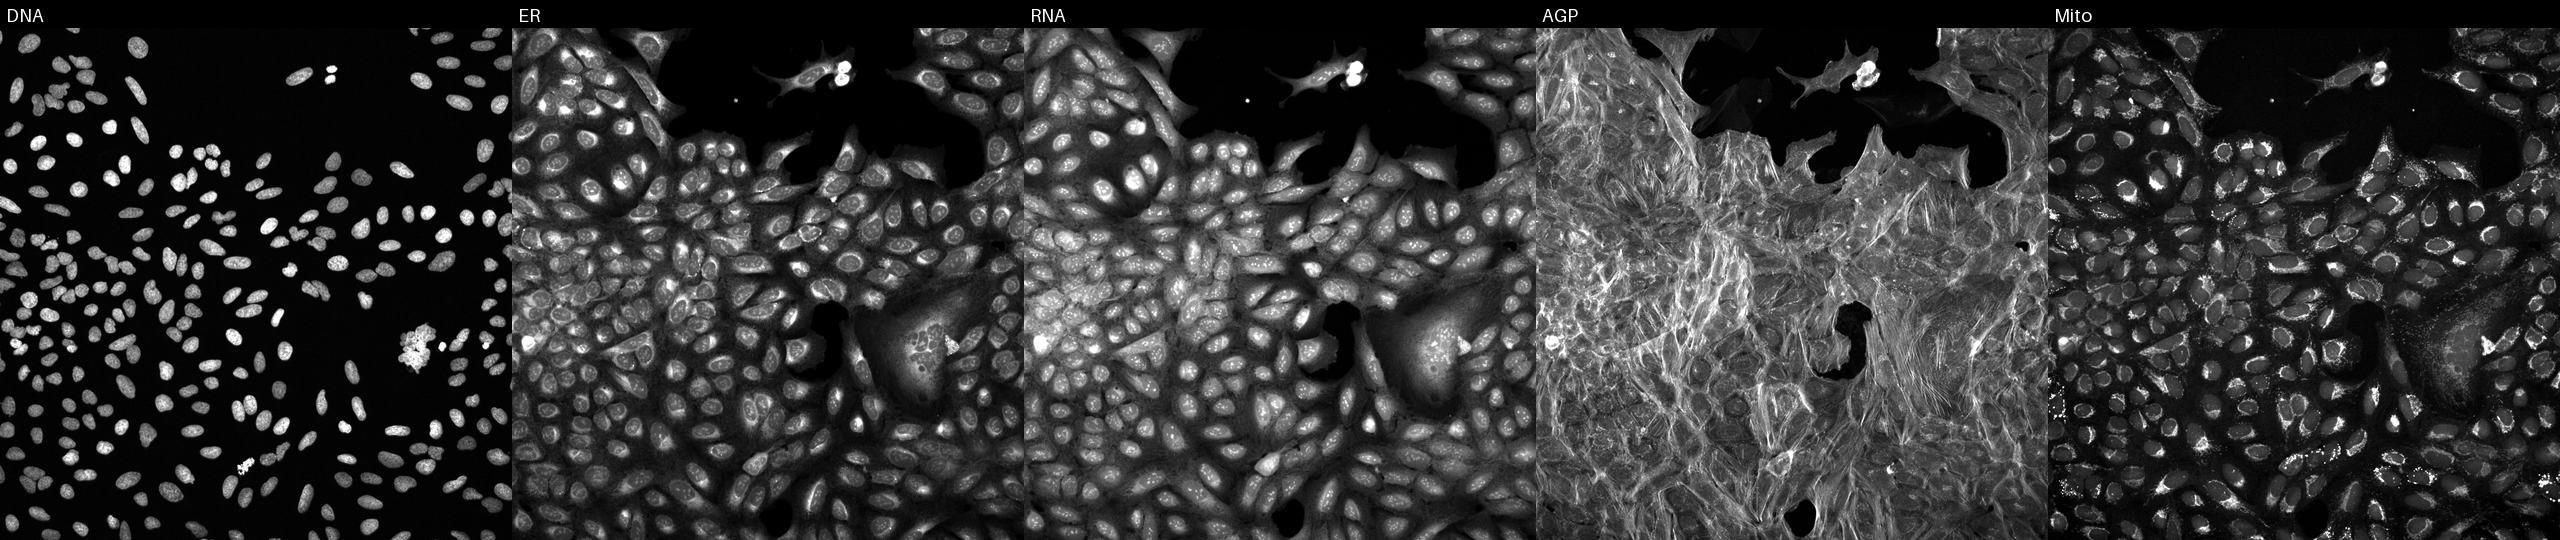
High-content fluorescence microscopy (Cell Painting). Cell line: U2OS. Perturbation: exposed to a small-molecule compound (InChIKey PZBPKYOVPCNPJY-UHFFFAOYSA-N) (JUMP id JCP2022_071910). Channels (left→right): Hoechst 33342, concanavalin A, SYTO 14, phalloidin and WGA, MitoTracker. Source 6, plate 110000293081, well J10.